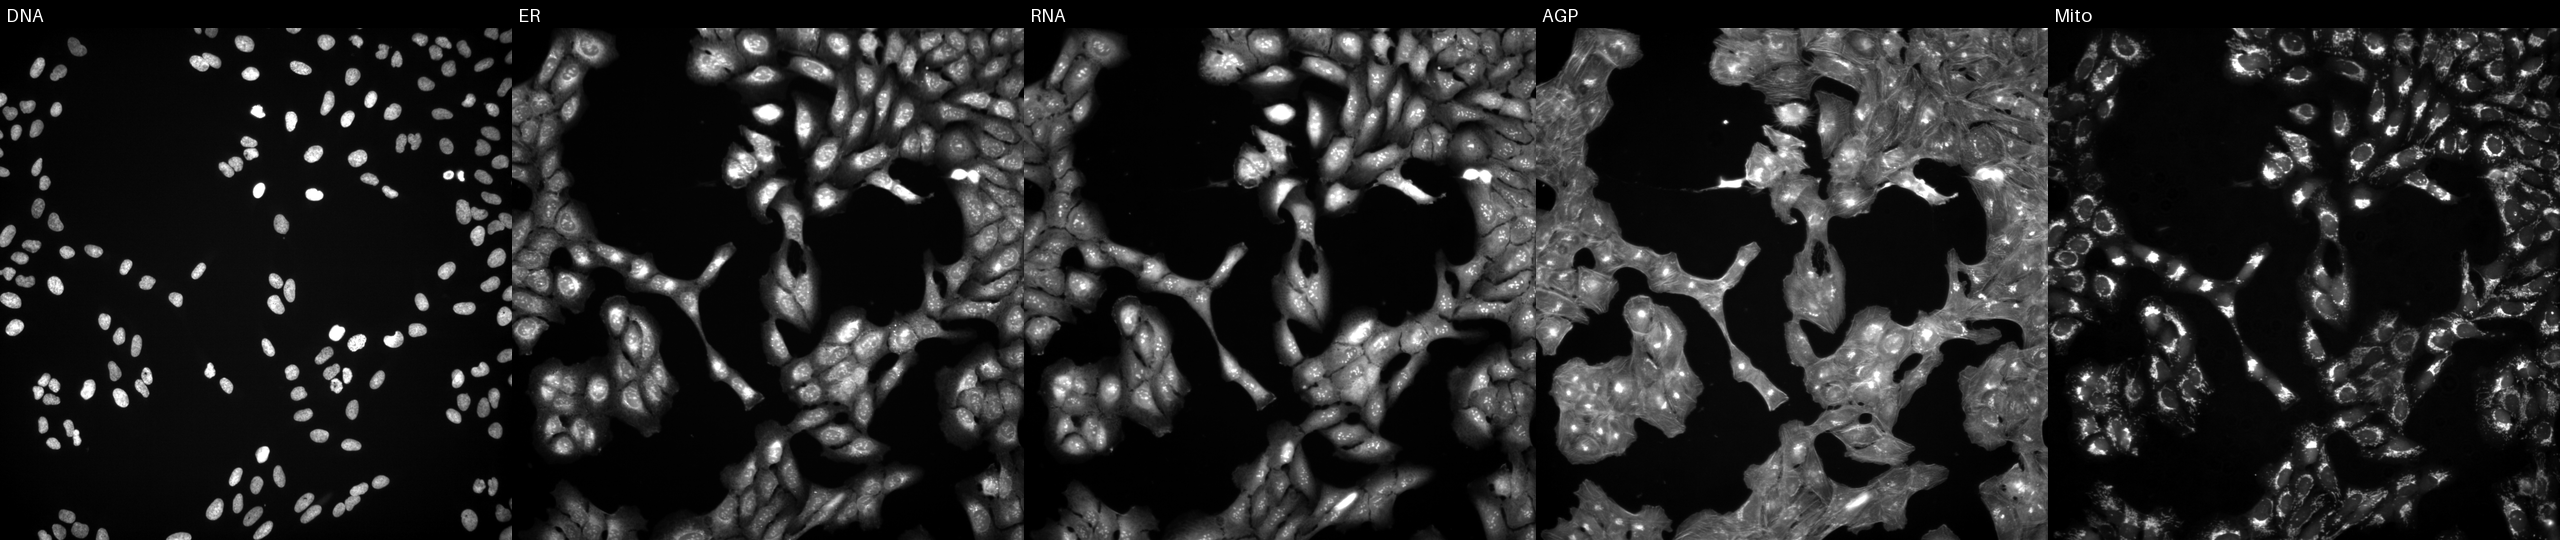
The five panels, left to right, show DNA, ER, RNA, AGP, and Mito. U2OS osteosarcoma cells treated with a small-molecule compound (InChIKey AUMHDRMJJNZTPB-UHFFFAOYSA-N) (JUMP id JCP2022_003951). Cell Painting assay, JUMP-CP dataset.